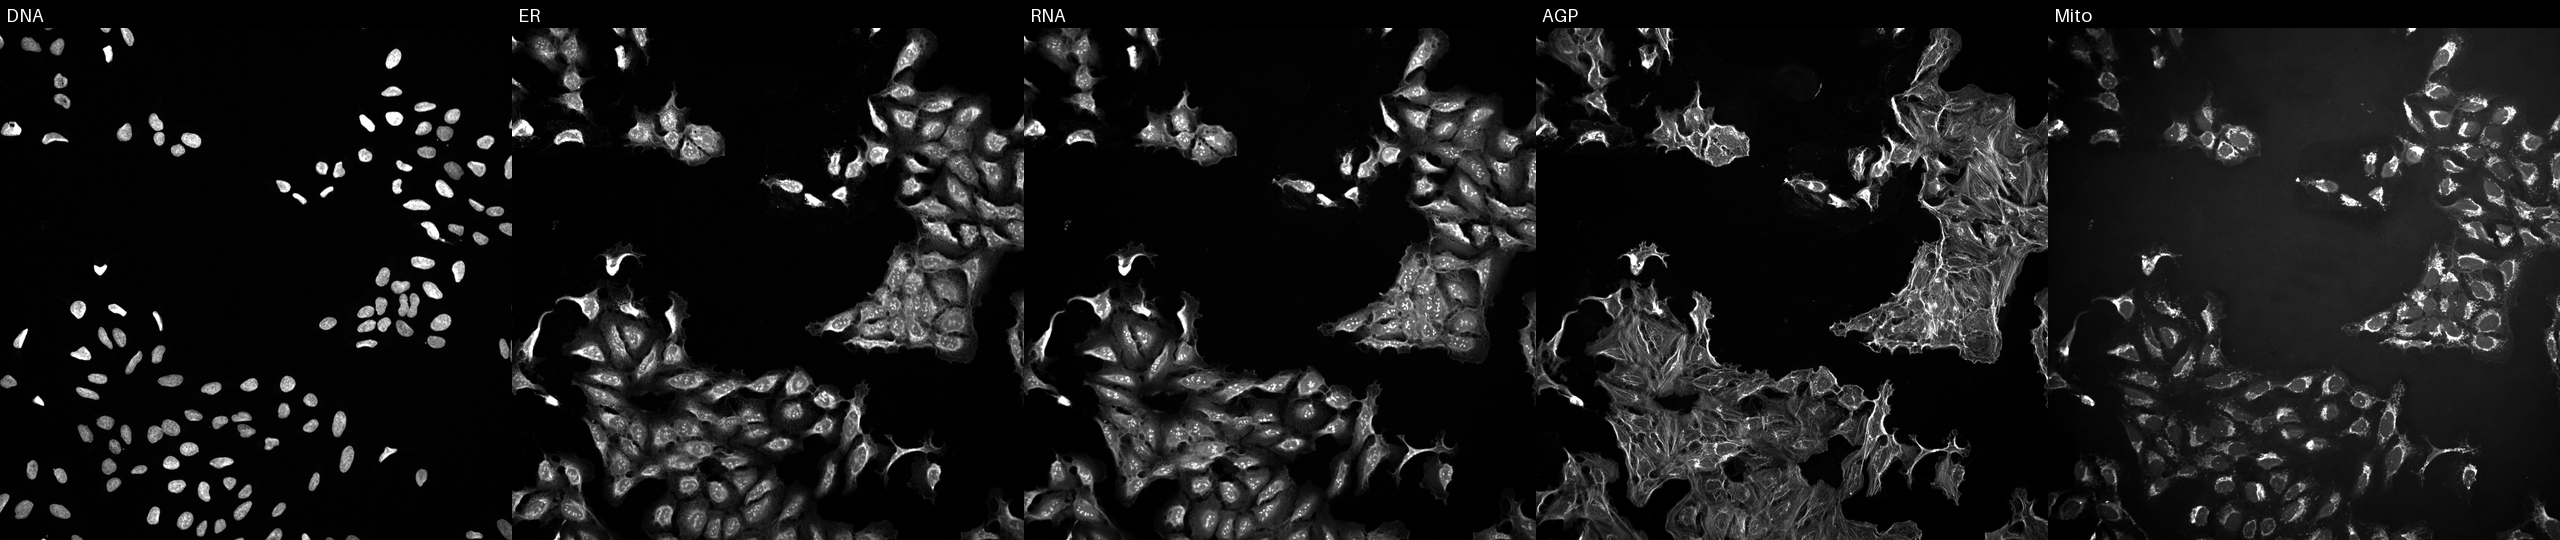
This image strip shows the five Cell Painting channels for a single field of U2OS cells exposed to DMSO alone as a negative control (JUMP id JCP2022_033924). From left to right: DNA, ER, RNA, AGP, and Mito.